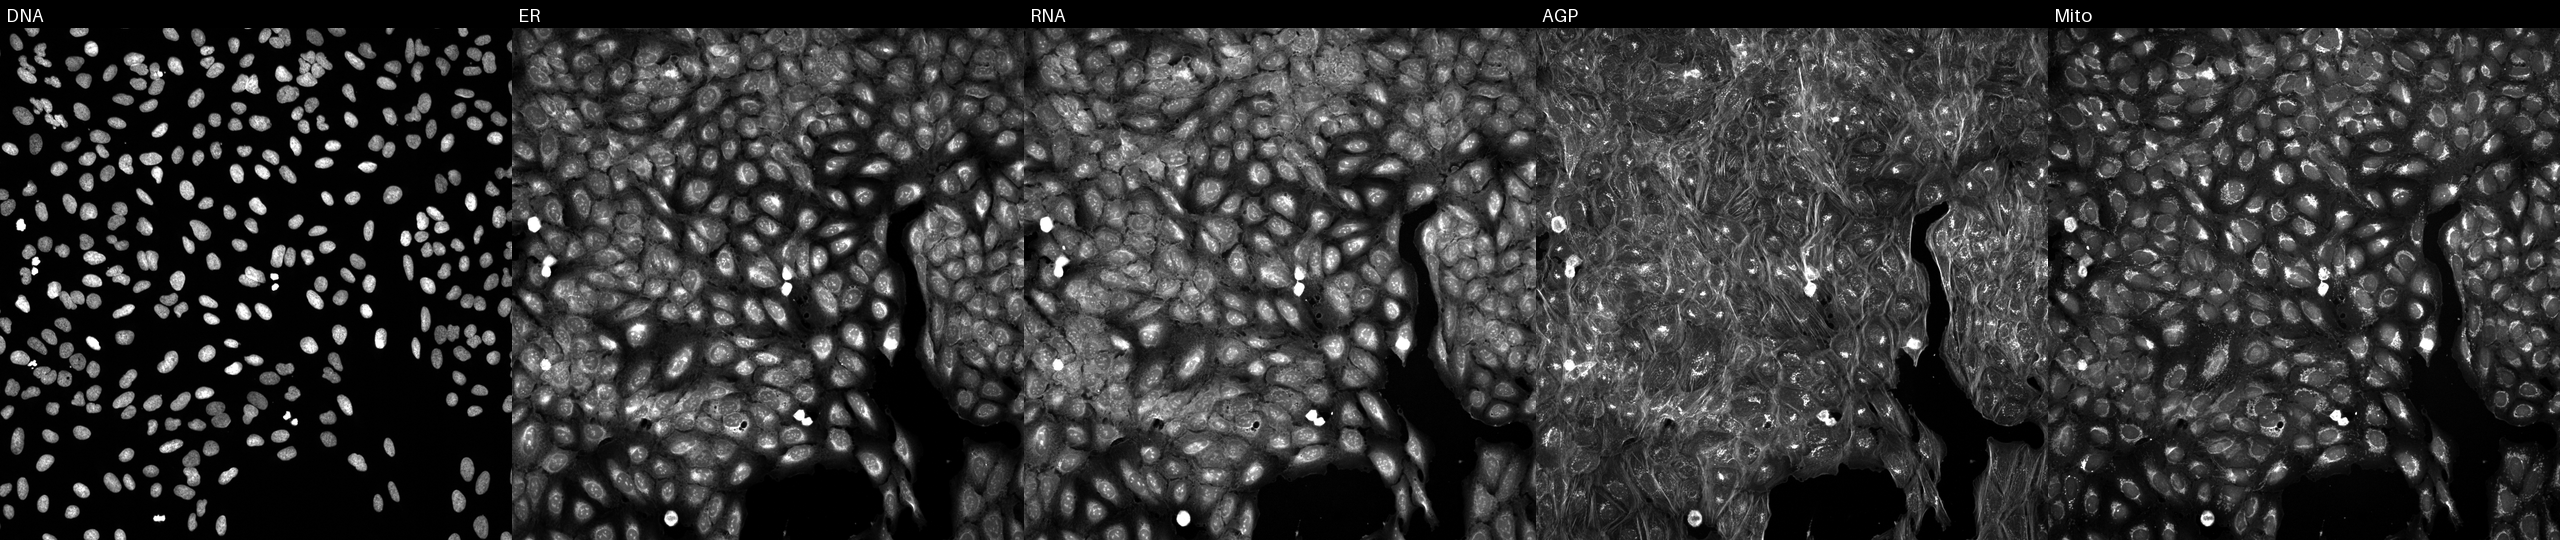
The five panels, left to right, show Hoechst 33342, concanavalin A, SYTO 14, phalloidin and WGA, MitoTracker. U2OS osteosarcoma cells treated with DMSO vehicle only (negative control) (JUMP id JCP2022_033924). Cell Painting assay, JUMP-CP dataset. Source 5, plate ACPJUM032, well L23.